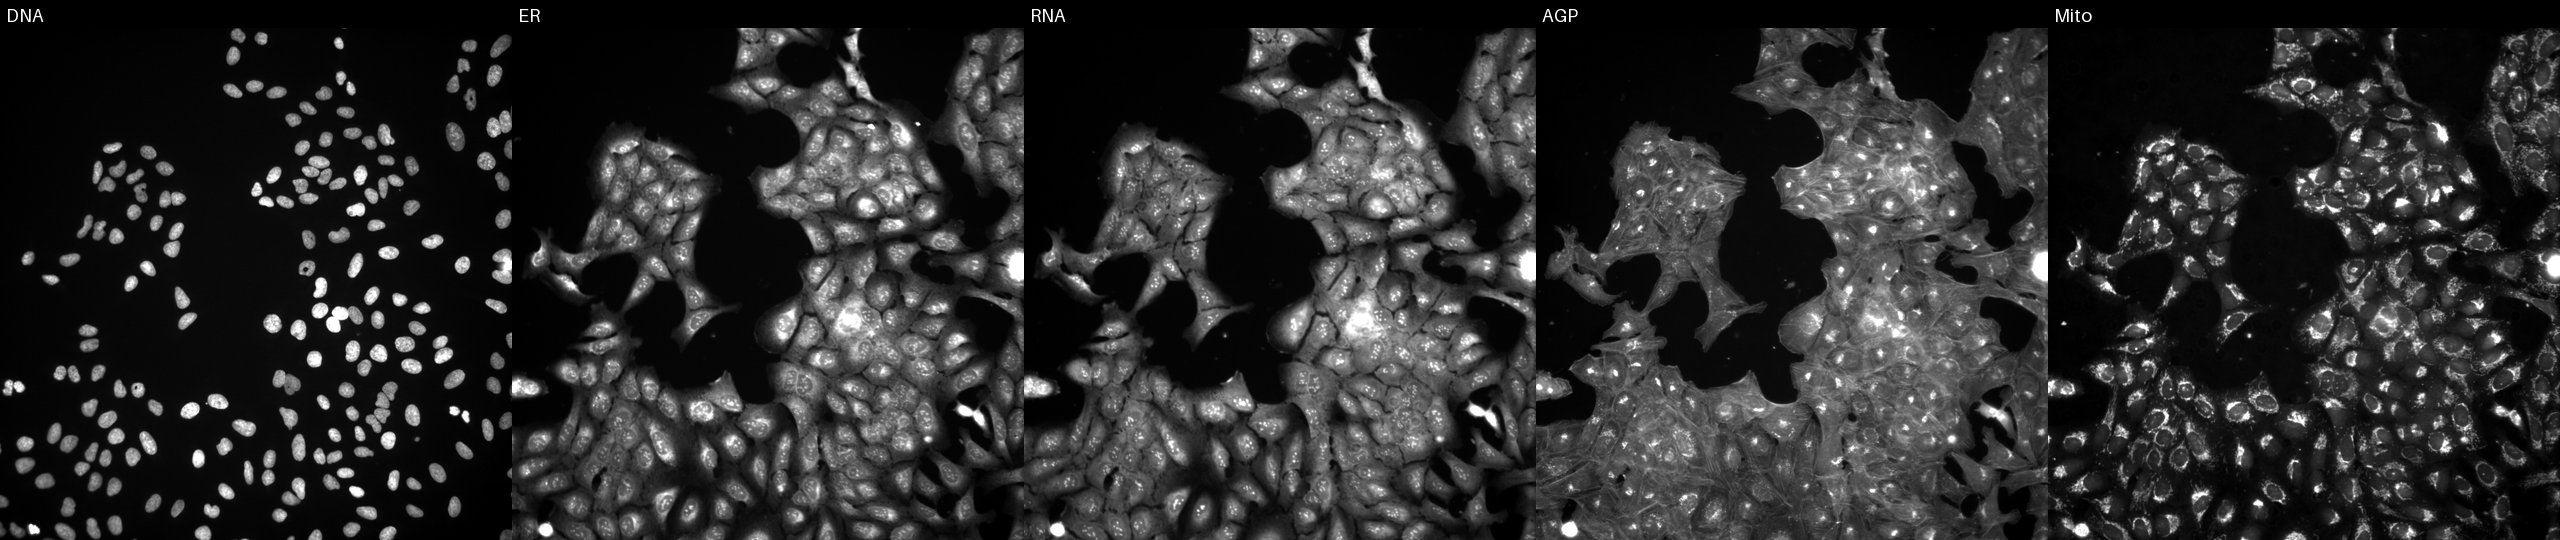
High-content fluorescence microscopy (Cell Painting). Cell line: U2OS. Perturbation: exposed to a small-molecule compound (InChIKey SZBGQDXLNMELTB-UHFFFAOYSA-N) (JUMP id JCP2022_086505). Panels show, left to right, DNA, ER, RNA, AGP, and Mito.